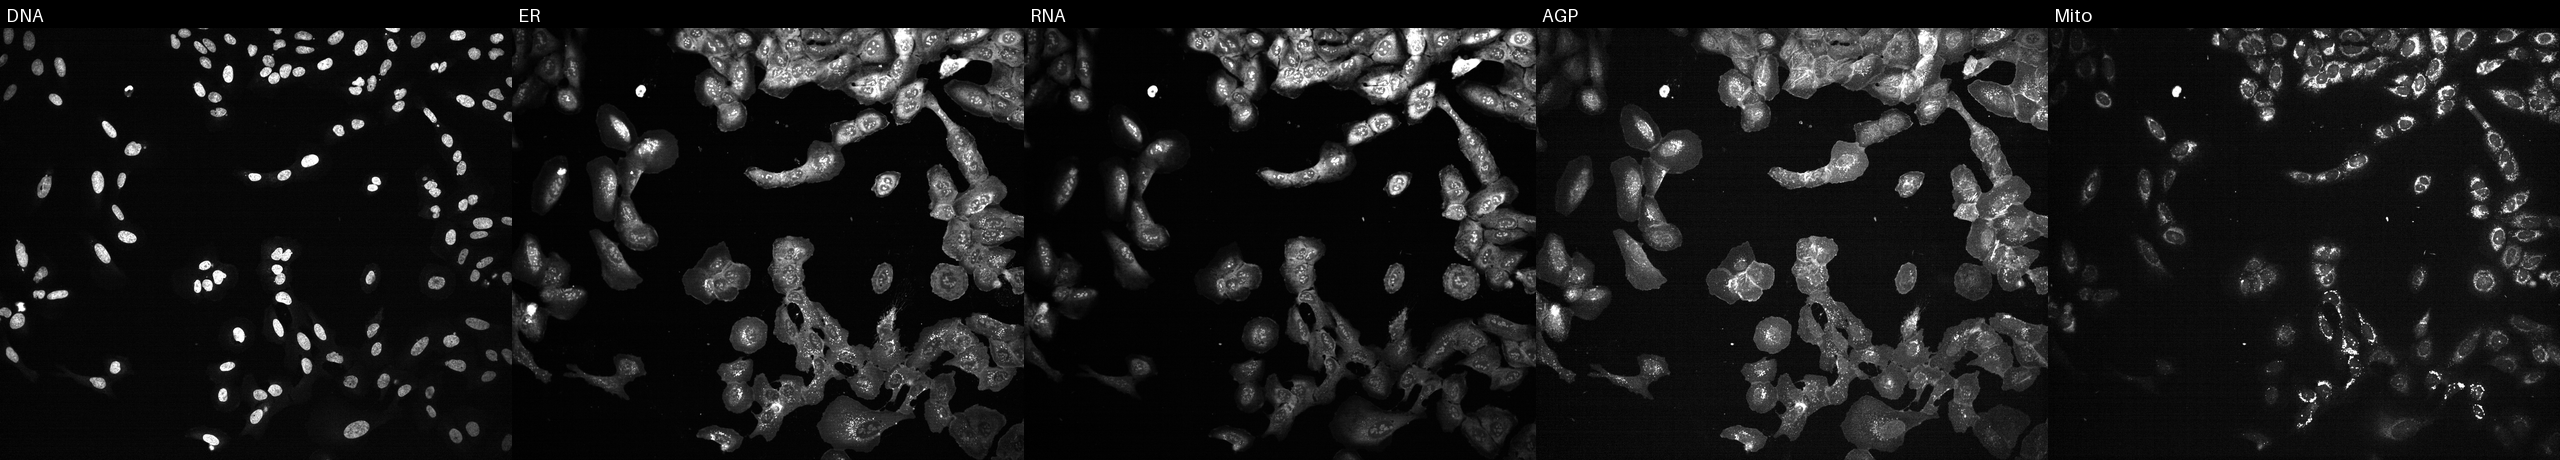
Five-channel Cell Painting image of U2OS cells following CRISPR knockout of MAT2A (JUMP id JCP2022_804050). From left to right: DNA, ER, RNA, AGP, and Mito.